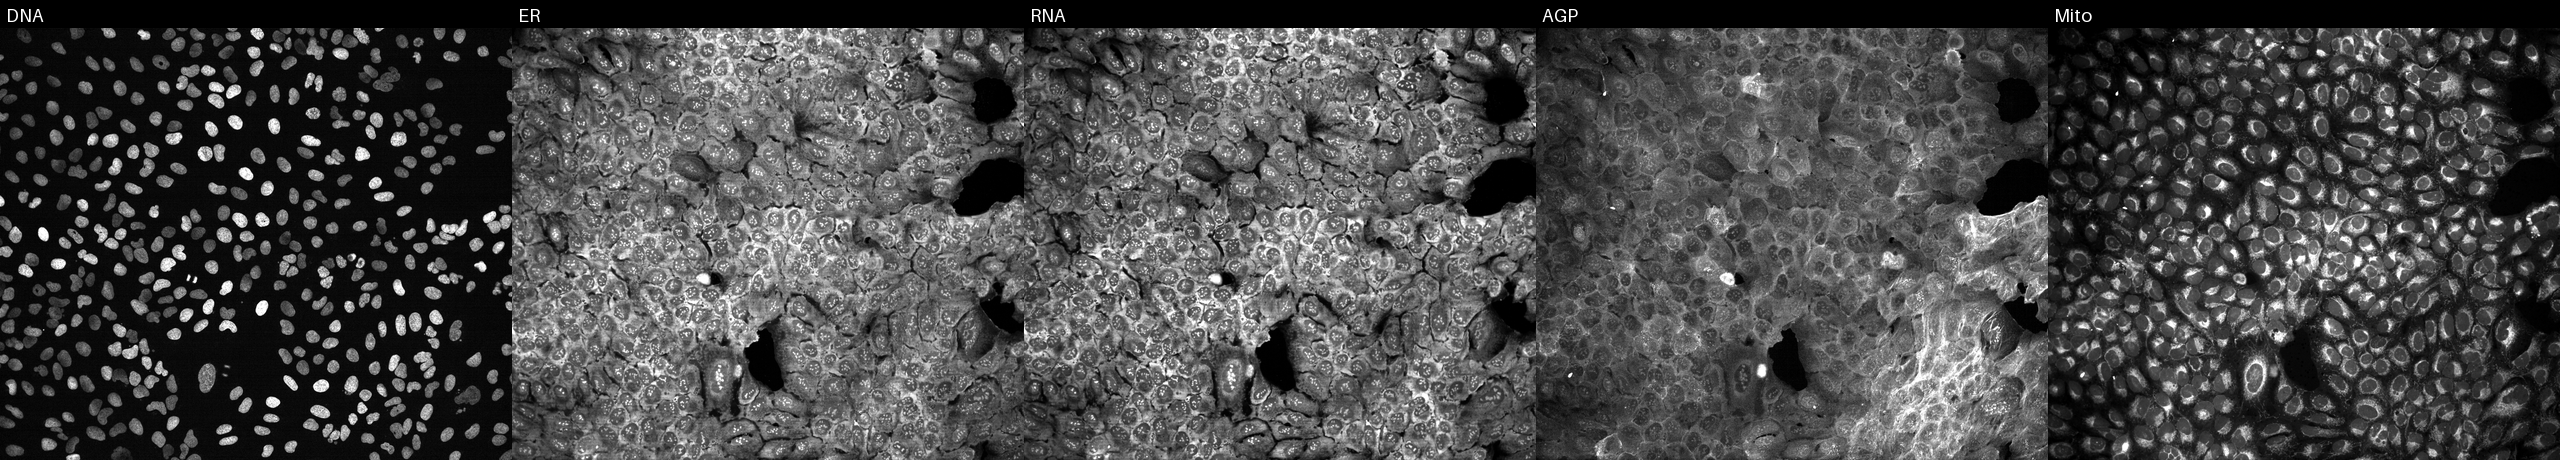
Five-channel Cell Painting image of U2OS cells with PEMT knocked out by CRISPR. From left to right: DNA (nuclei); ER (endoplasmic reticulum); RNA (nucleoli and cytoplasmic RNA); AGP (actin cytoskeleton, Golgi, and plasma membrane); Mito (mitochondria).